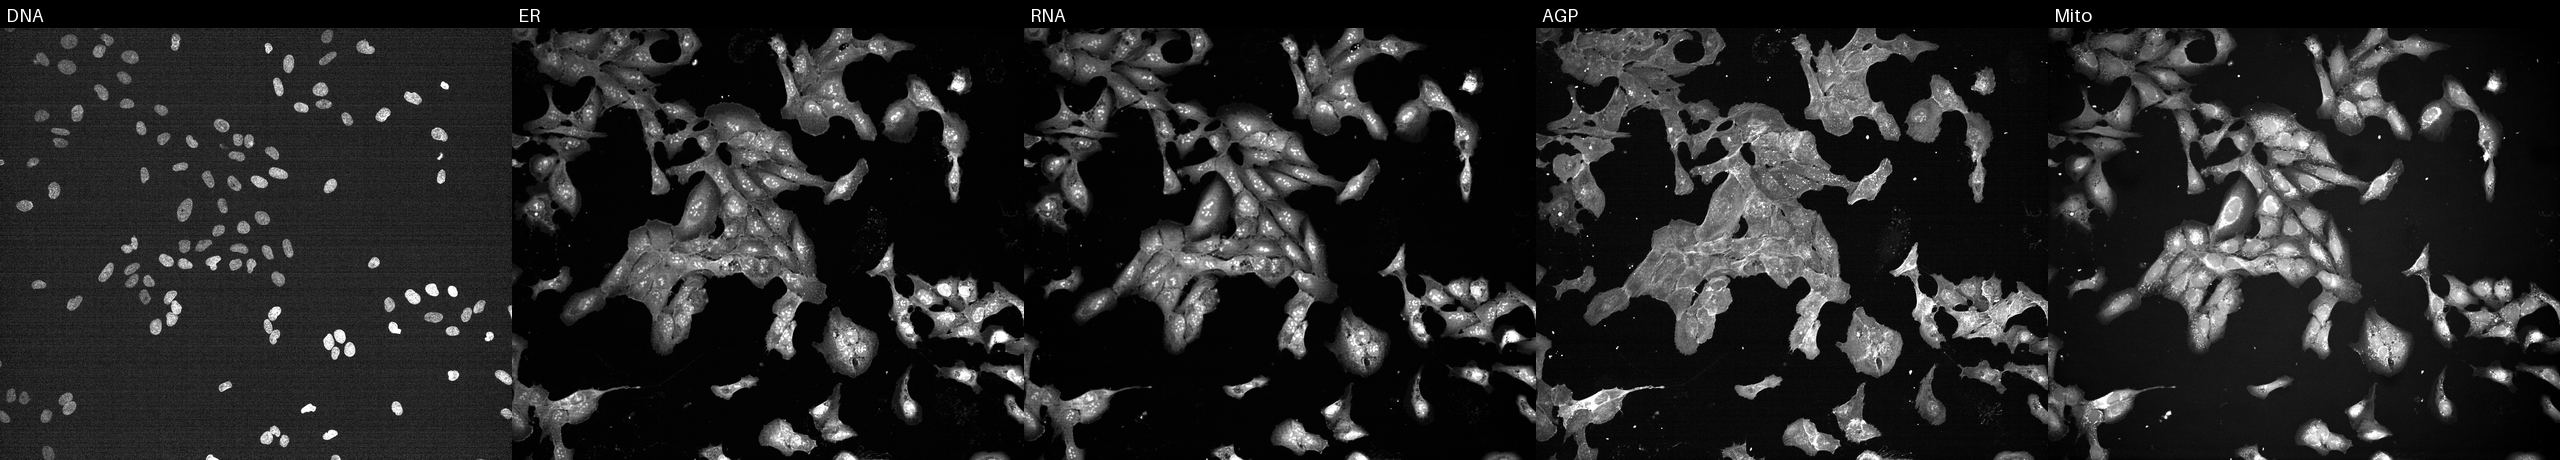
This image strip shows the five Cell Painting channels for a single field of U2OS cells perturbed with a small-molecule compound (JUMP id JCP2022_001890). The five panels, left to right, show DNA, ER, RNA, AGP, and Mito.